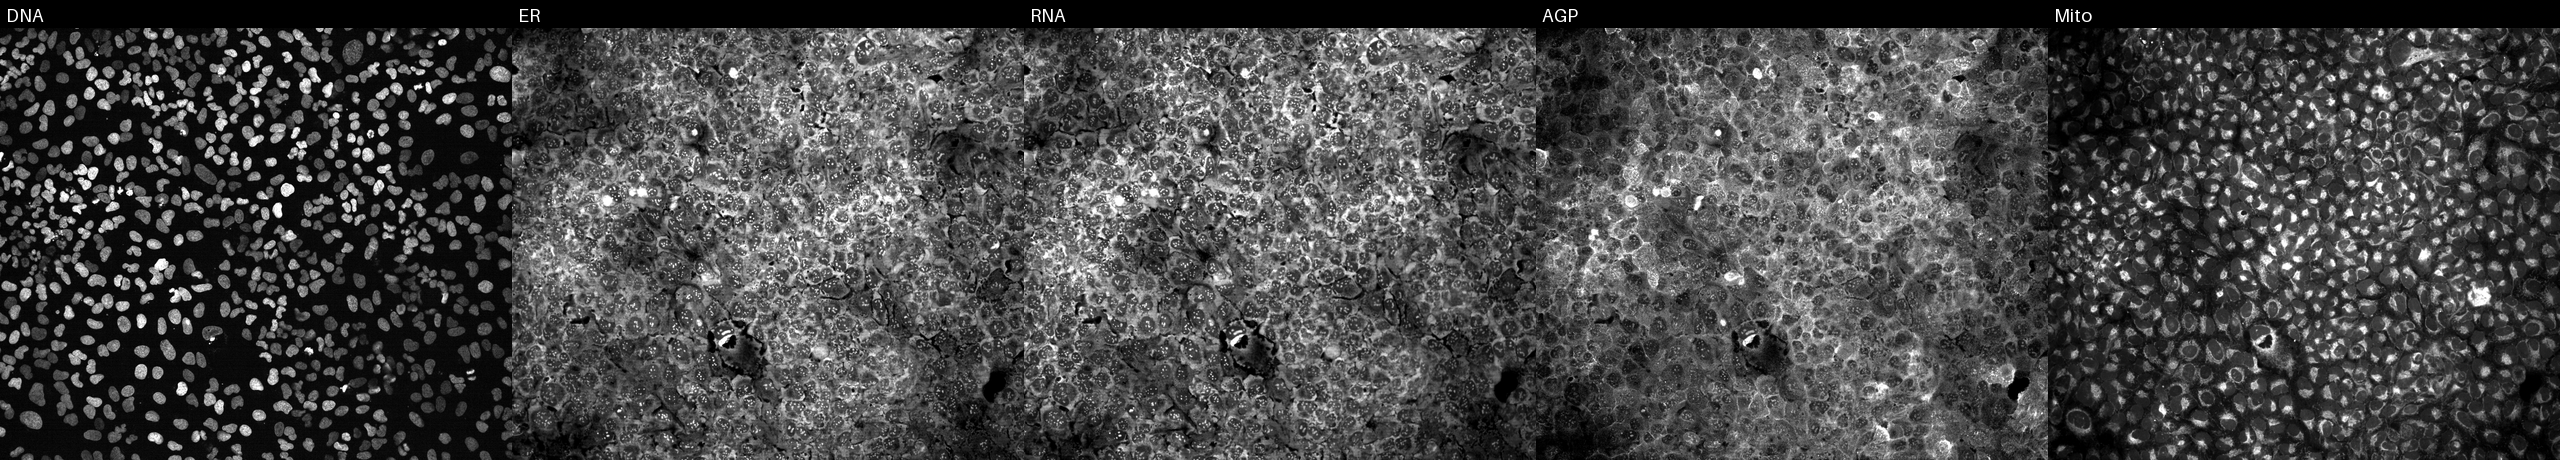
U2OS cells, Cell Painting assay, with DEGS1 knocked out by CRISPR (JUMP id JCP2022_801759). Channels (left→right): Hoechst 33342, concanavalin A, SYTO 14, phalloidin and WGA, MitoTracker. Each panel is percentile-stretched 16-bit fluorescence.